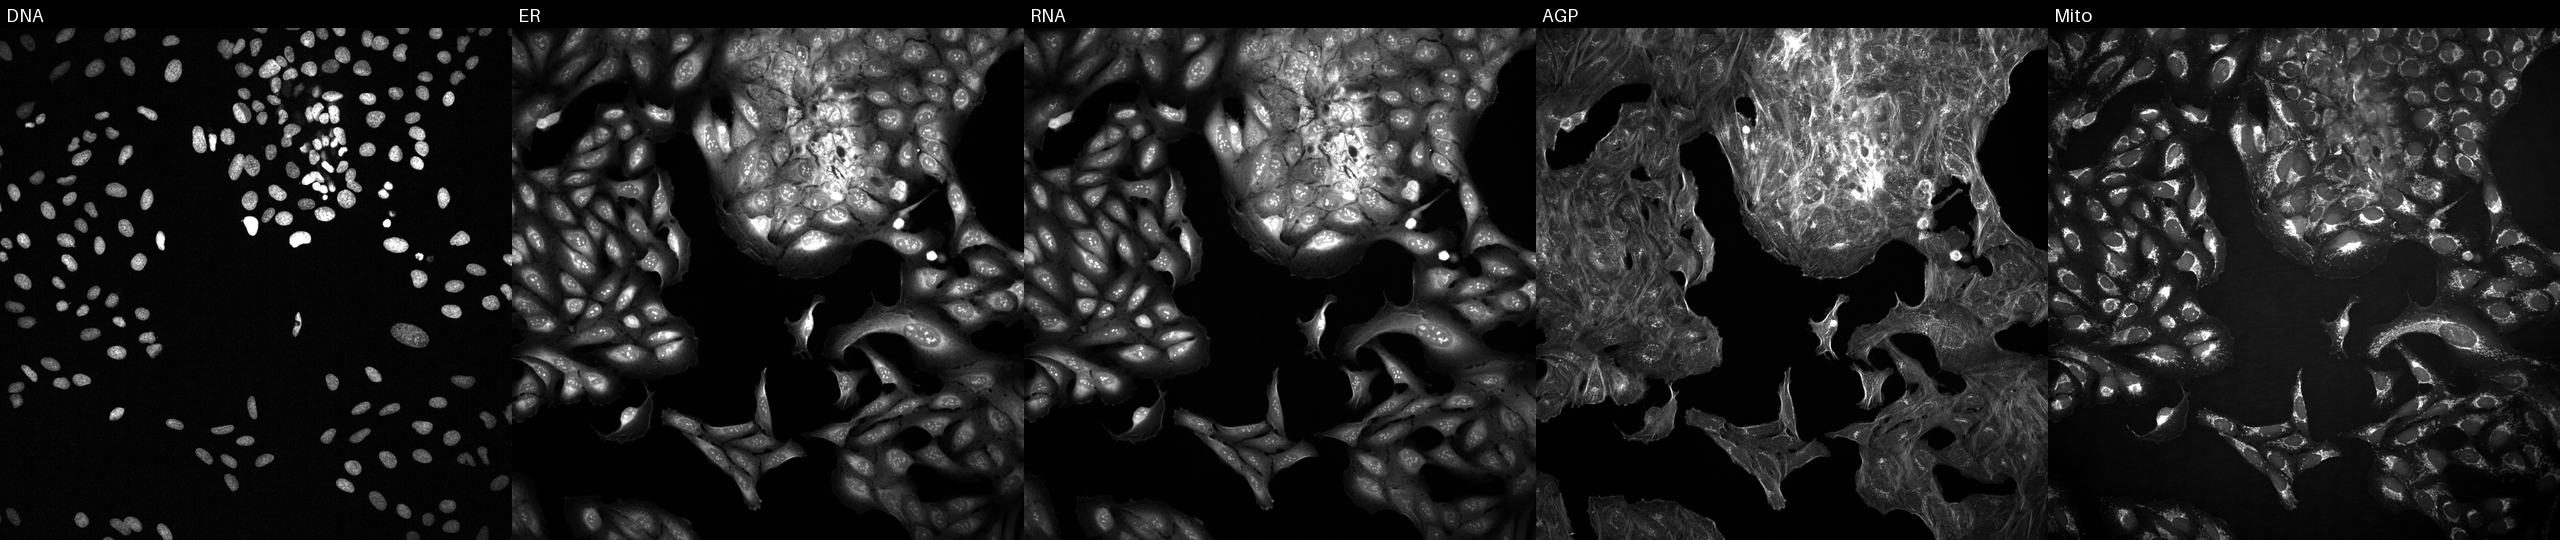
U2OS cells, Cell Painting assay, treated with a small-molecule compound (InChIKey WXPNDRBBWZMPQG-UHFFFAOYSA-N). From left to right: DNA (nuclei); ER (endoplasmic reticulum); RNA (nucleoli and cytoplasmic RNA); AGP (actin cytoskeleton, Golgi, and plasma membrane); Mito (mitochondria). Each panel is percentile-stretched 16-bit fluorescence.